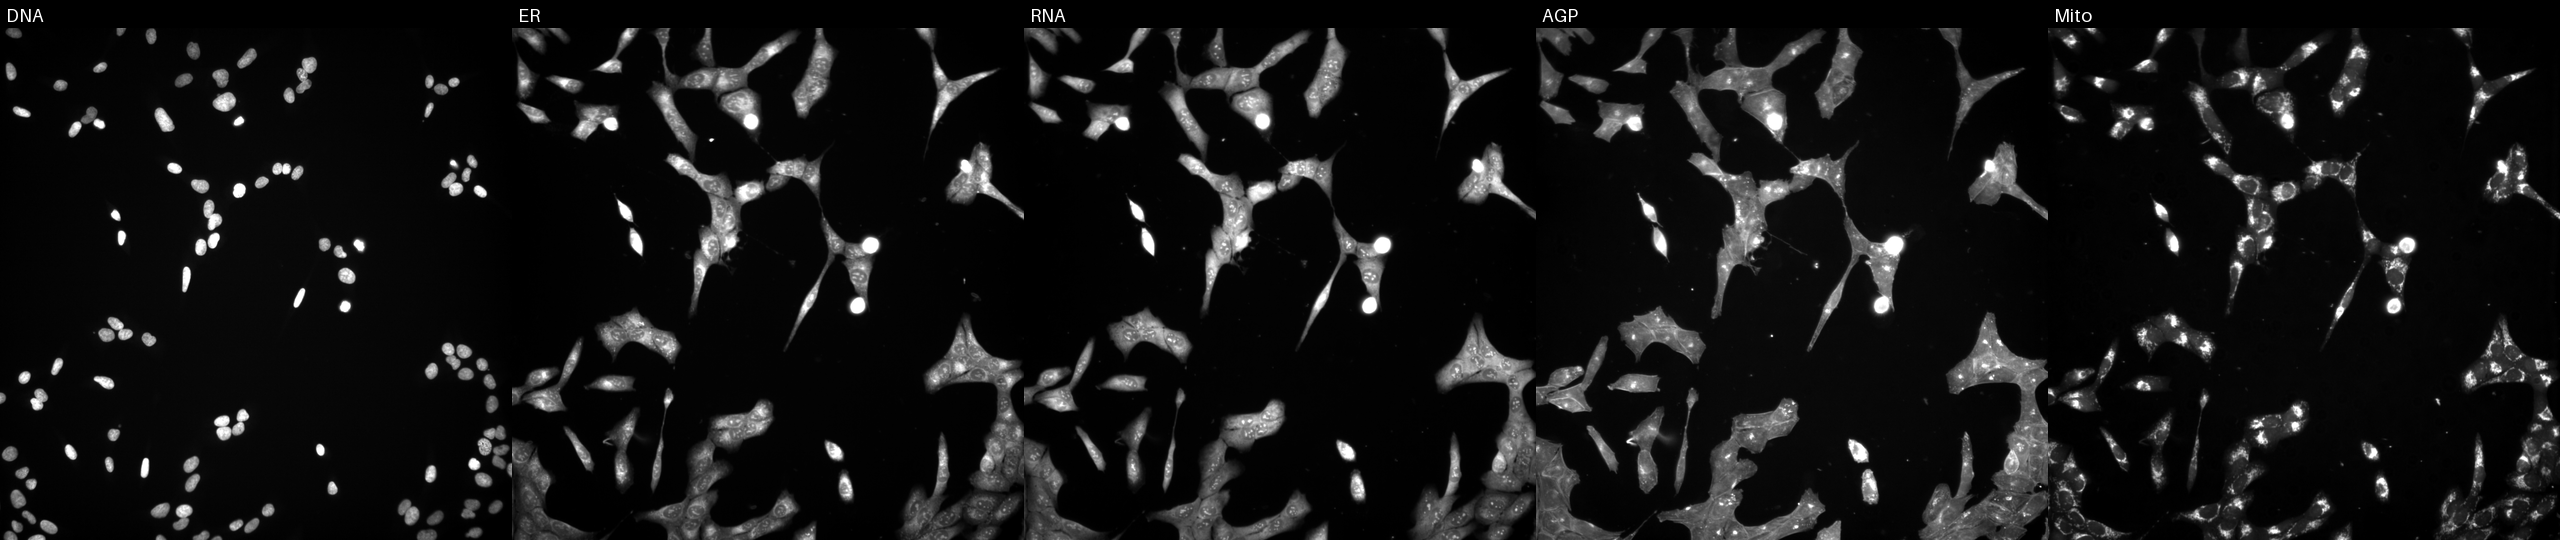
High-content fluorescence microscopy (Cell Painting). Cell line: U2OS. Perturbation: perturbed with a small-molecule compound. Channels (left→right): DNA, ER, RNA, AGP, and Mito. Source 3, plate JCPQC052, well C10.